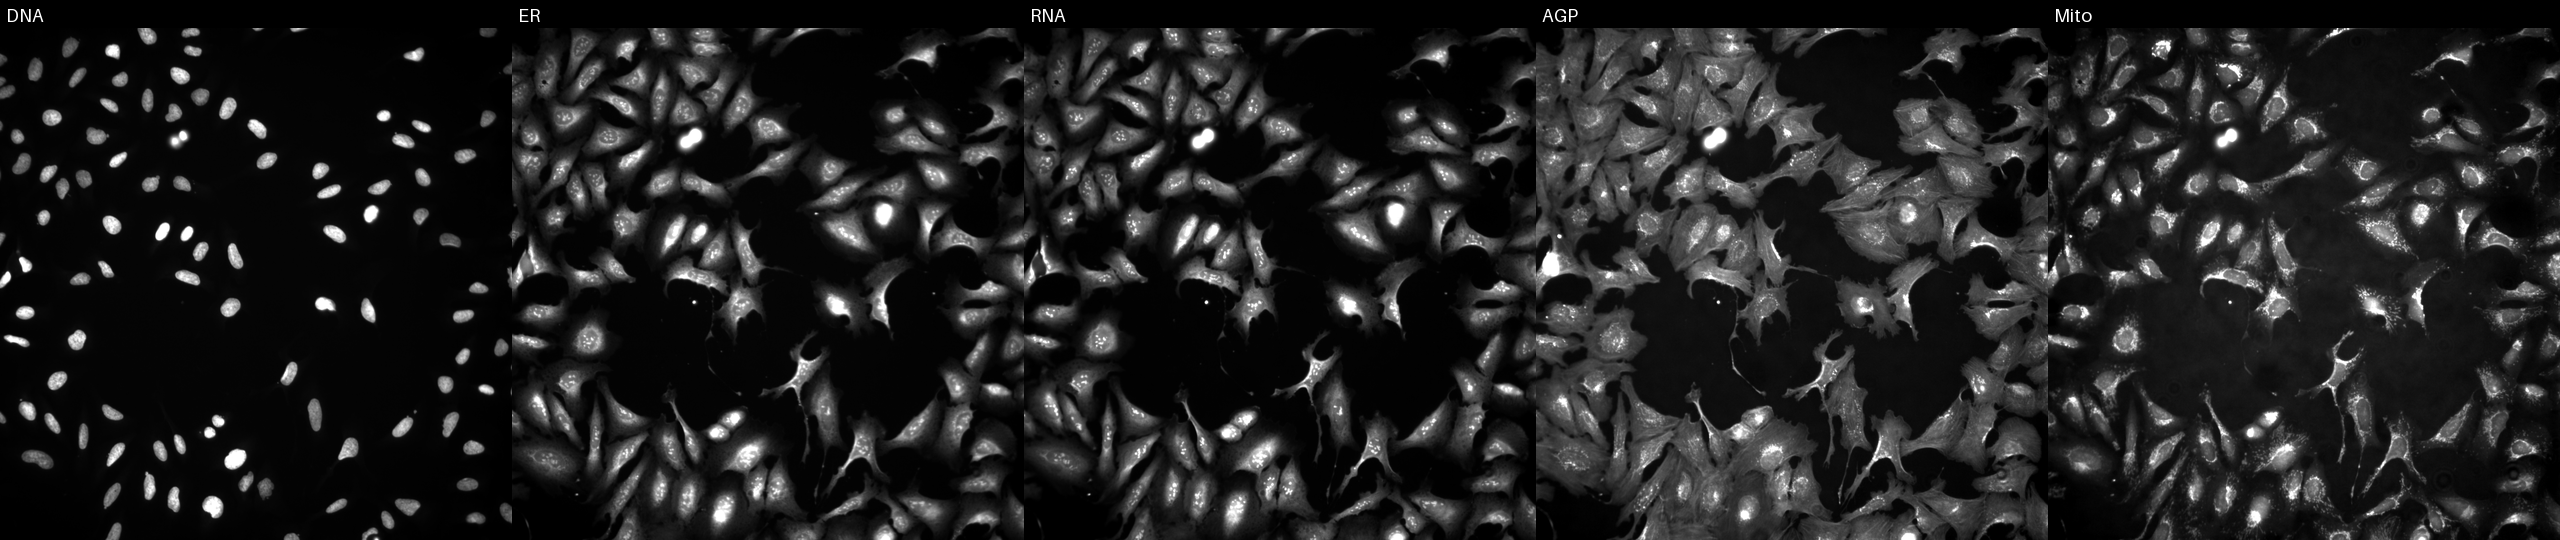
Five-channel Cell Painting image of U2OS cells overexpressing AGK via ORF transduction. The five panels, left to right, show DNA, ER, RNA, AGP, and Mito.